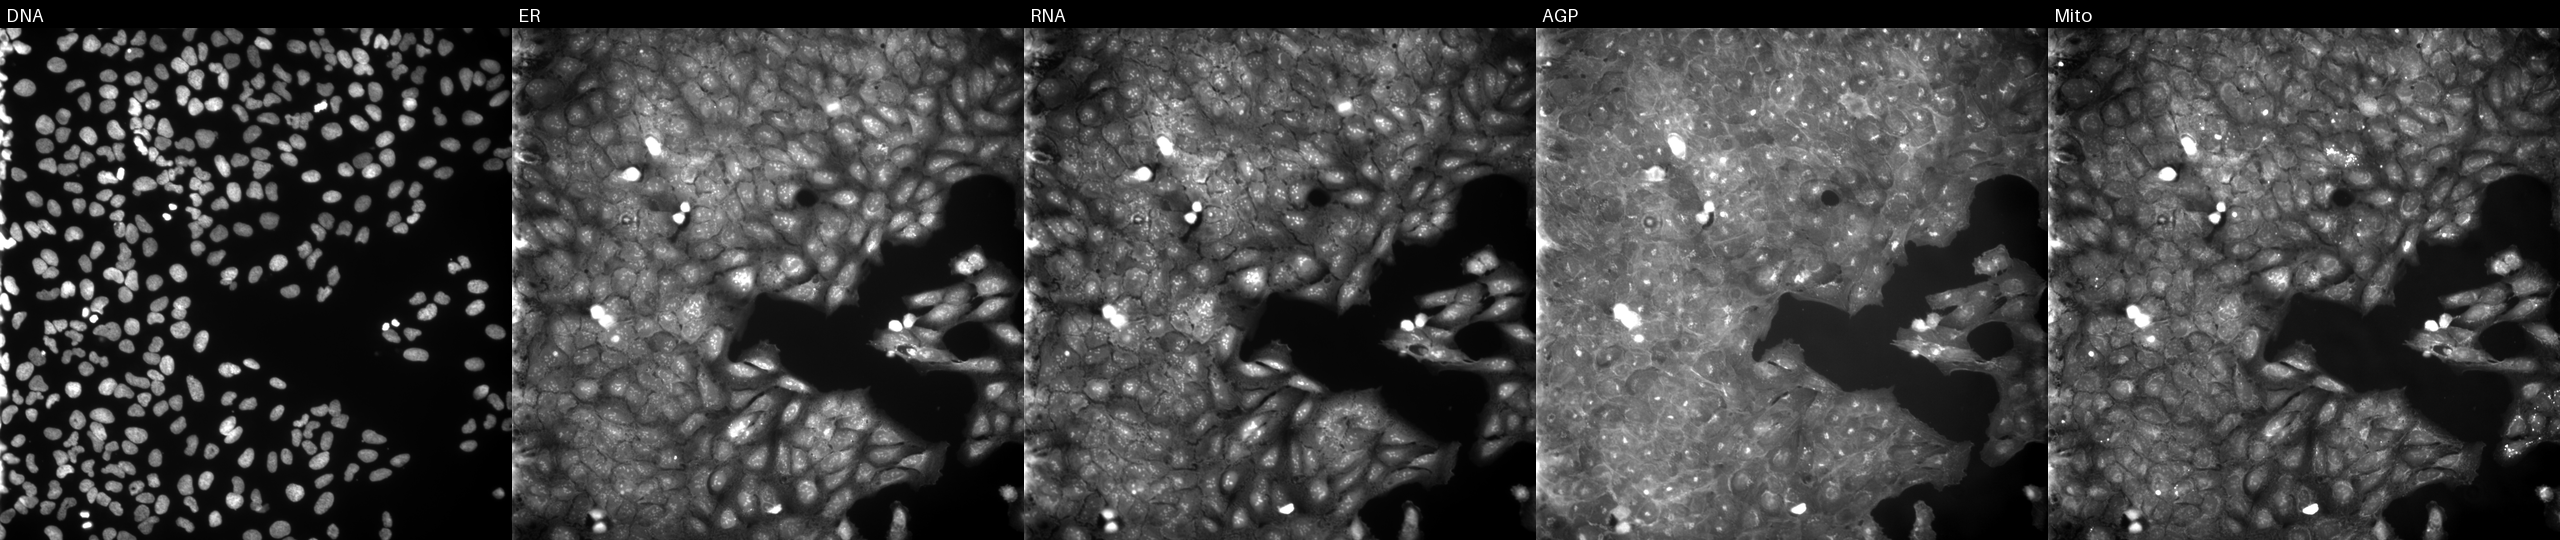
High-content fluorescence microscopy (Cell Painting). Cell line: U2OS. Perturbation: exposed to the positive-control compound aloxistatin. Panels show, left to right, DNA (nuclei); ER (endoplasmic reticulum); RNA (nucleoli and cytoplasmic RNA); AGP (actin cytoskeleton, Golgi, and plasma membrane); Mito (mitochondria).